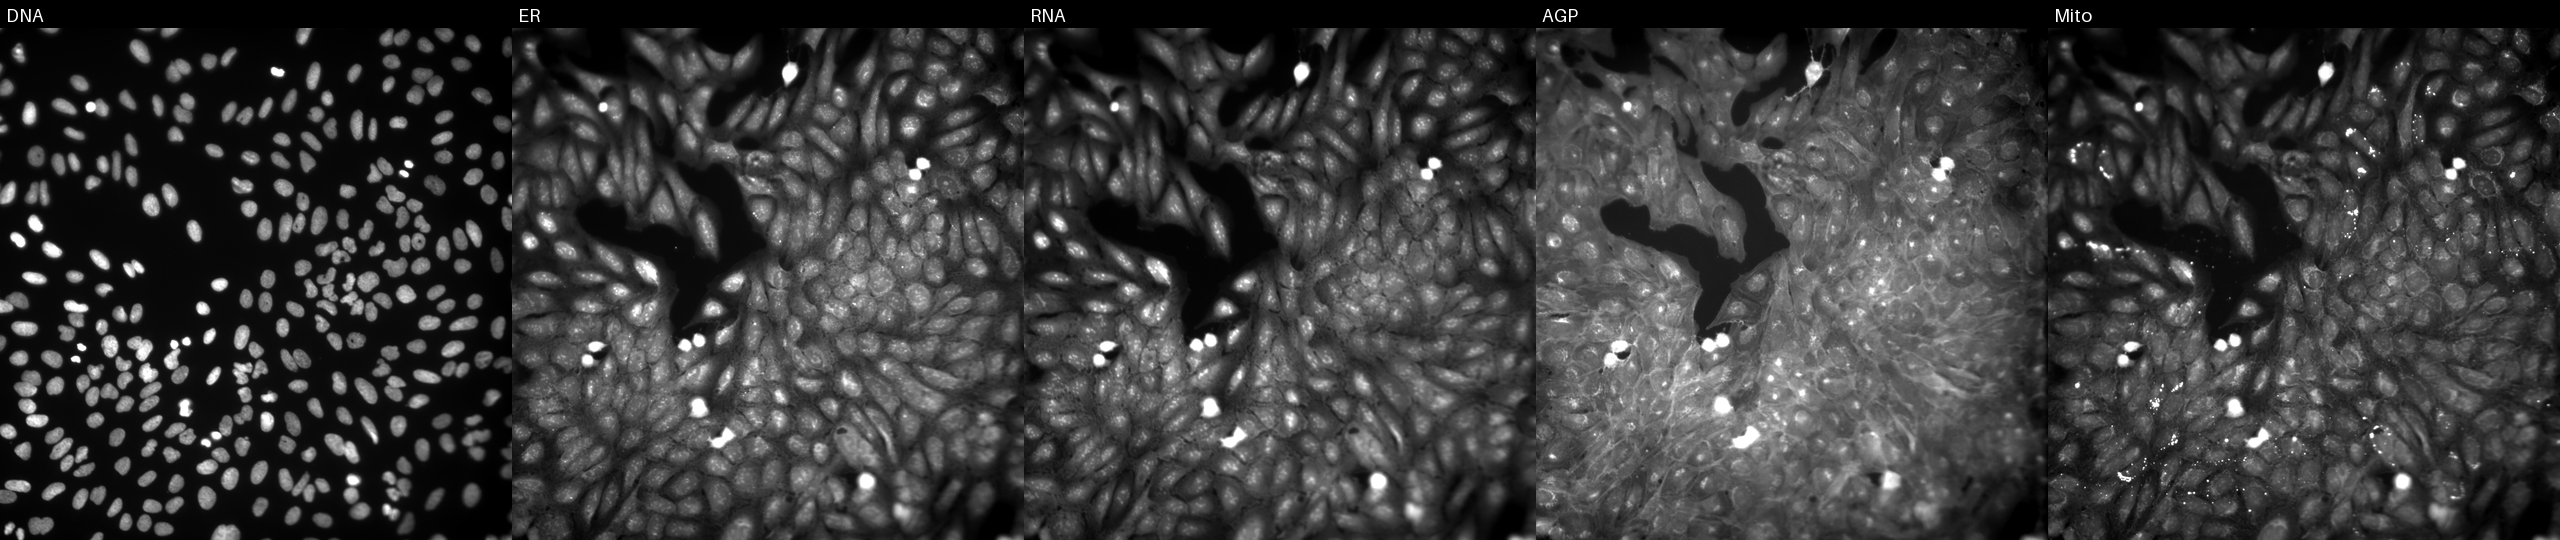
U2OS cells, Cell Painting assay, exposed to a small-molecule compound. Channels (left→right): Hoechst 33342, concanavalin A, SYTO 14, phalloidin and WGA, MitoTracker. Each panel is percentile-stretched 16-bit fluorescence.